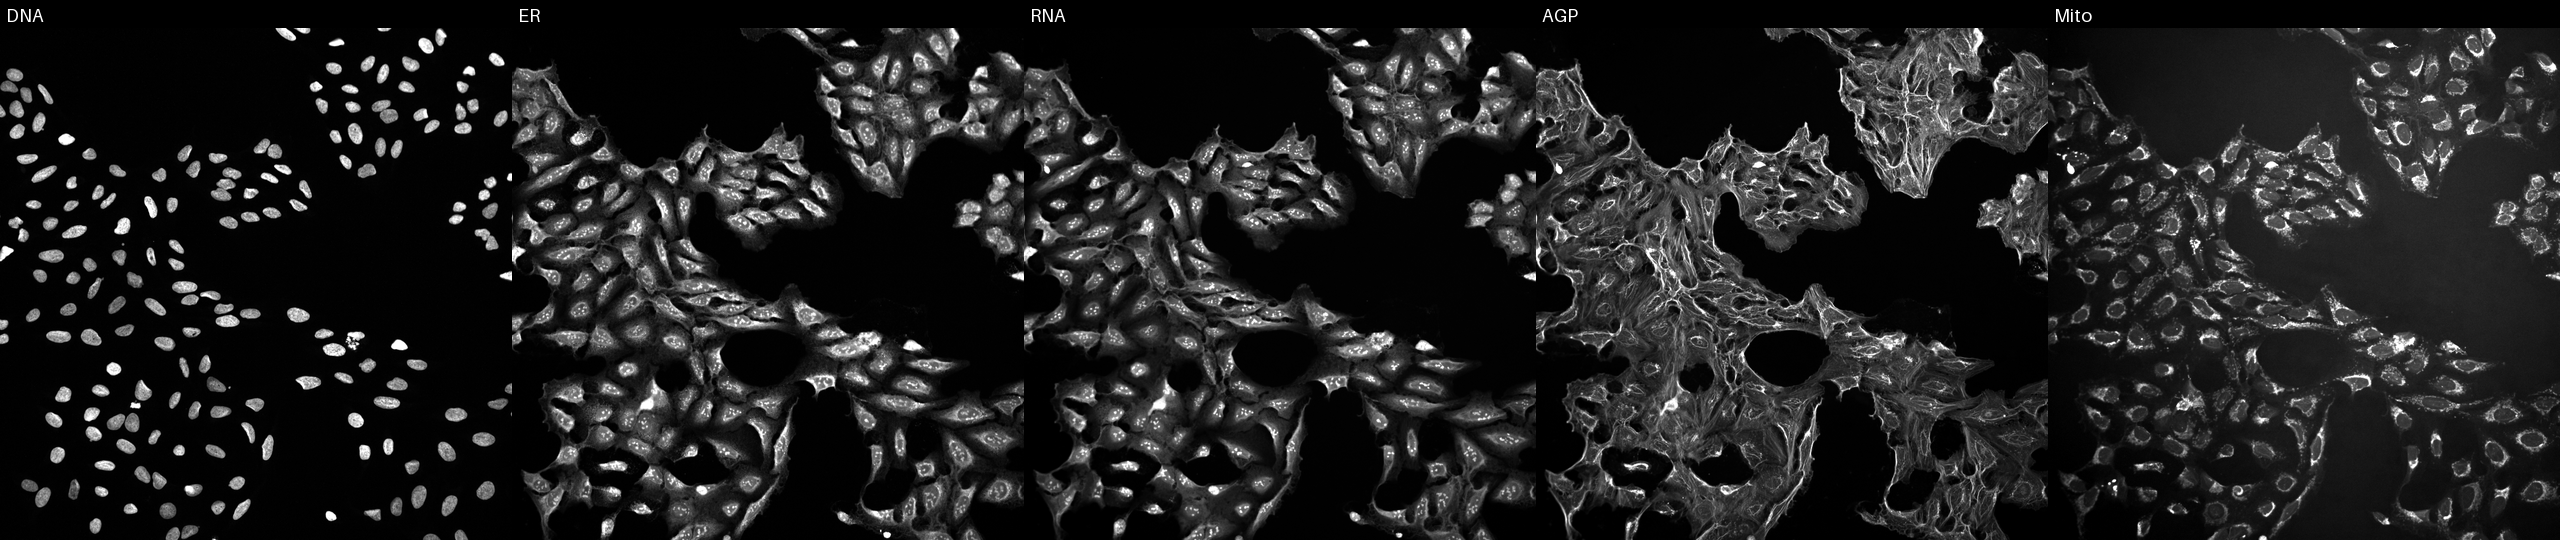
U2OS cells, Cell Painting assay, exposed to a small-molecule compound (InChIKey VDQLKIBLTMPAHI-UHFFFAOYSA-N) (JUMP id JCP2022_093289). Channels (left→right): DNA (nuclei); ER (endoplasmic reticulum); RNA (nucleoli and cytoplasmic RNA); AGP (actin cytoskeleton, Golgi, and plasma membrane); Mito (mitochondria). Each panel is percentile-stretched 16-bit fluorescence. Source 10, plate Dest210726-160150, well B03.